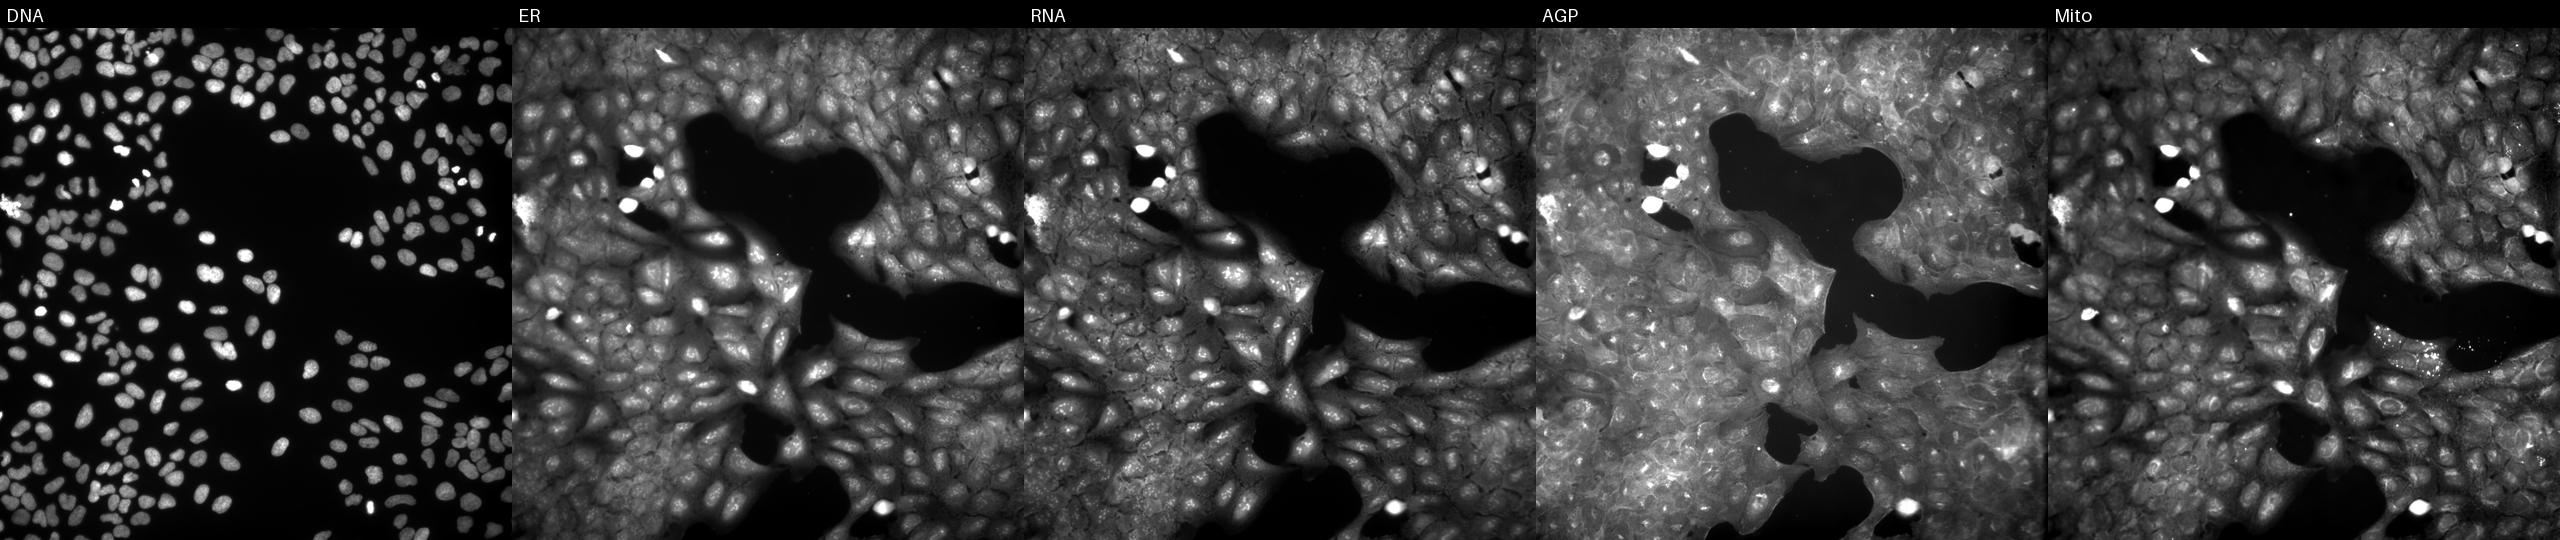
Panels show, left to right, DNA (nuclei); ER (endoplasmic reticulum); RNA (nucleoli and cytoplasmic RNA); AGP (actin cytoskeleton, Golgi, and plasma membrane); Mito (mitochondria). U2OS osteosarcoma cells treated with a small-molecule compound (InChIKey LCYJFNUIEHVDGR-UHFFFAOYSA-N) (JUMP id JCP2022_048645). Cell Painting assay, JUMP-CP dataset.